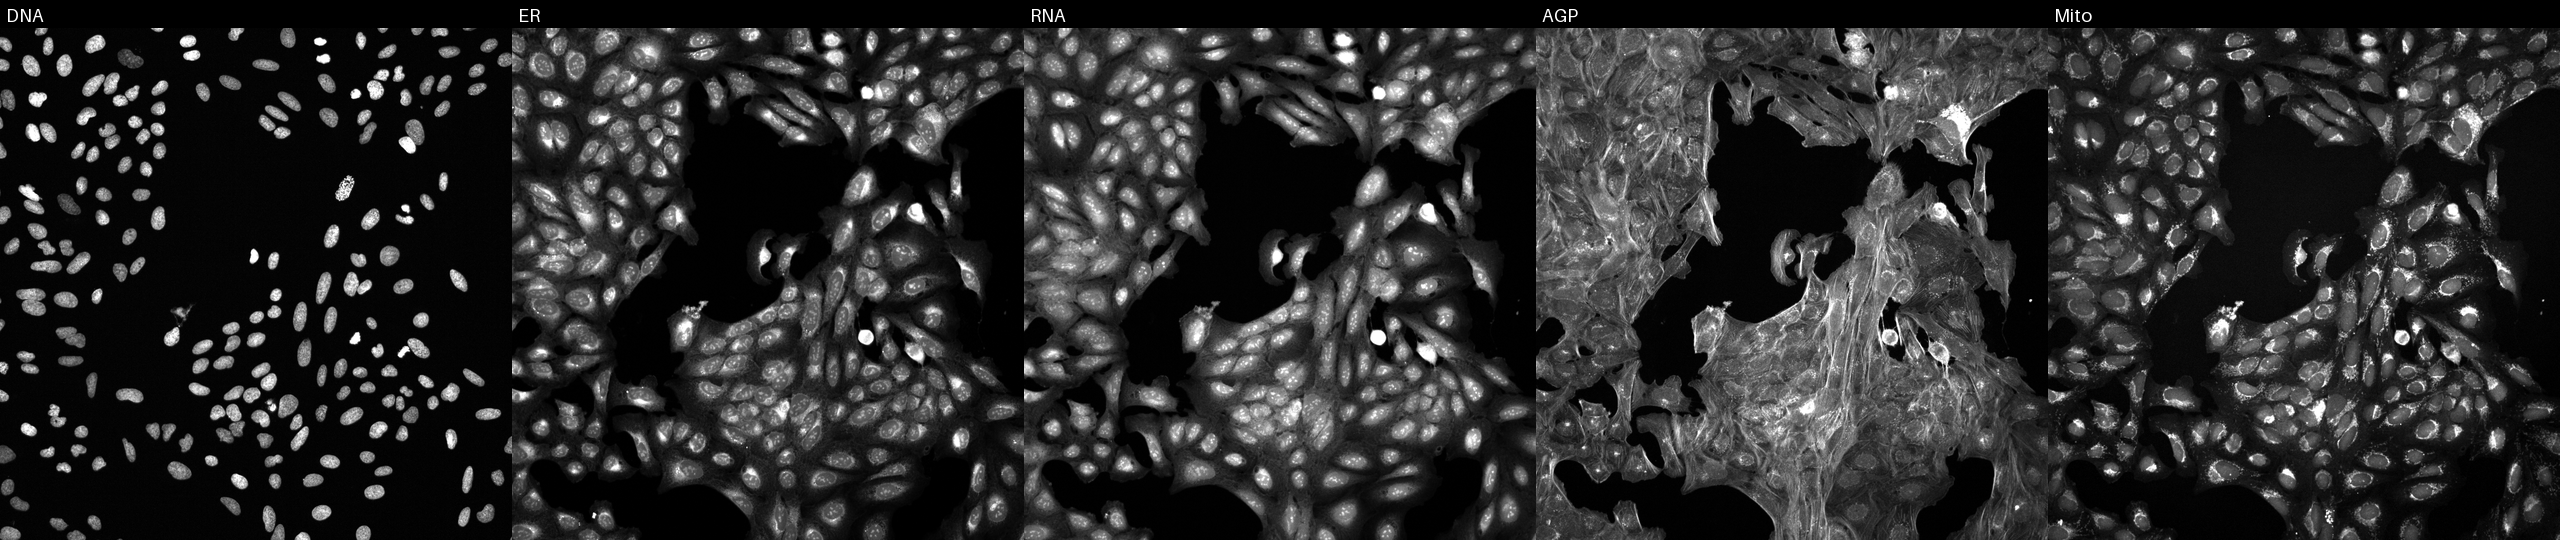
High-content fluorescence microscopy (Cell Painting). Cell line: U2OS. Perturbation: perturbed with a small-molecule compound (JUMP id JCP2022_014114). From left to right: DNA, ER, RNA, AGP, and Mito.